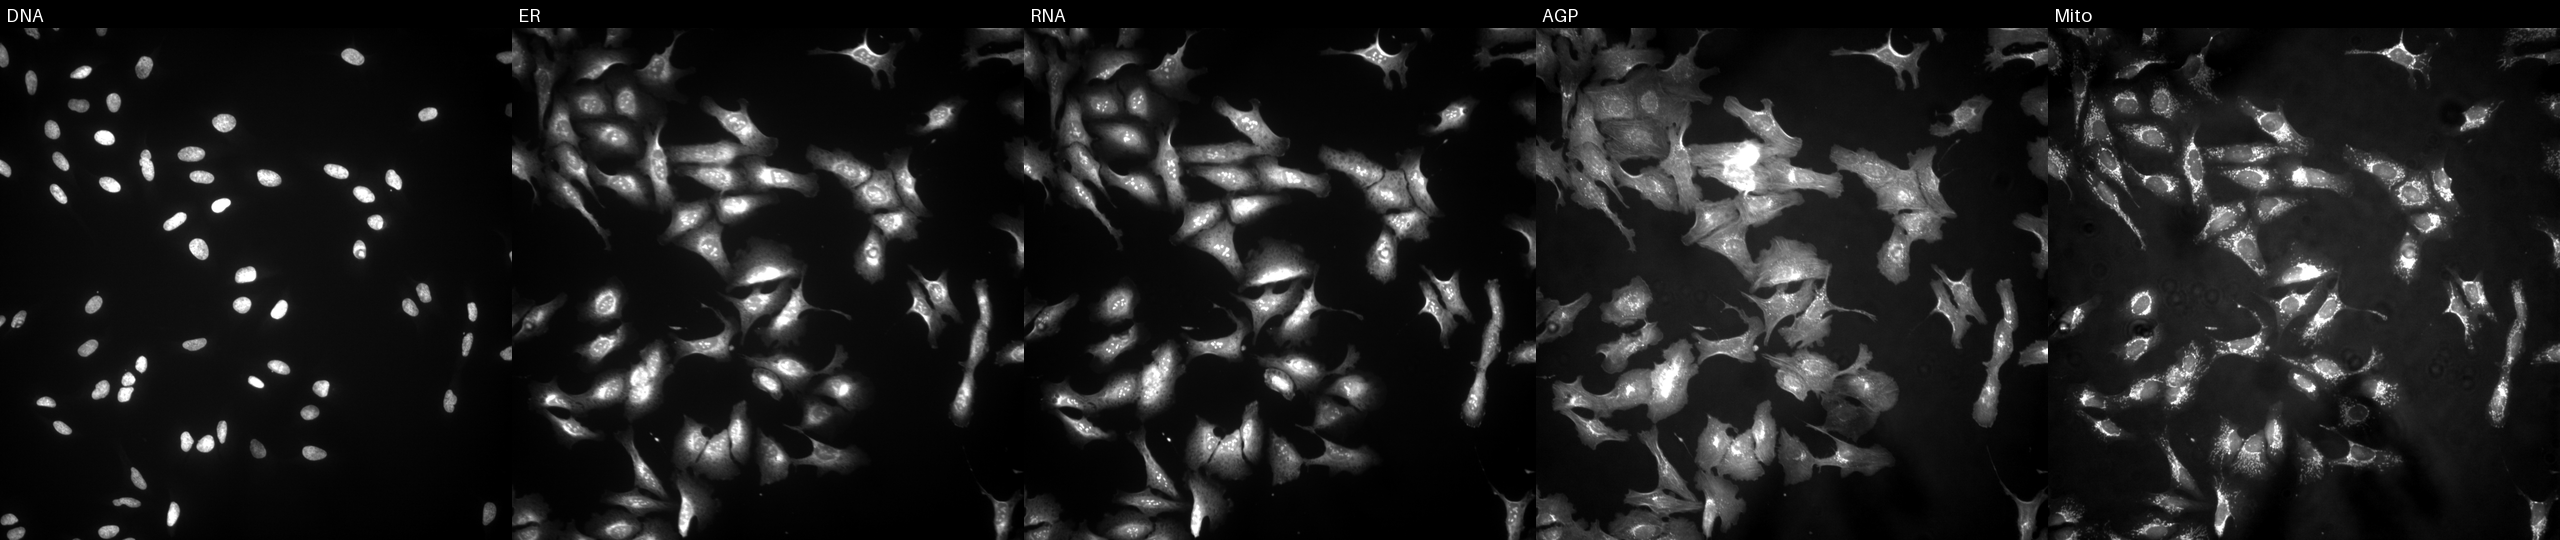
Five-channel Cell Painting image of U2OS cells transduced with an ORF construct for FANCC. Channels (left→right): DNA, ER, RNA, AGP, and Mito. Source 4, plate BR00123506, well P06.